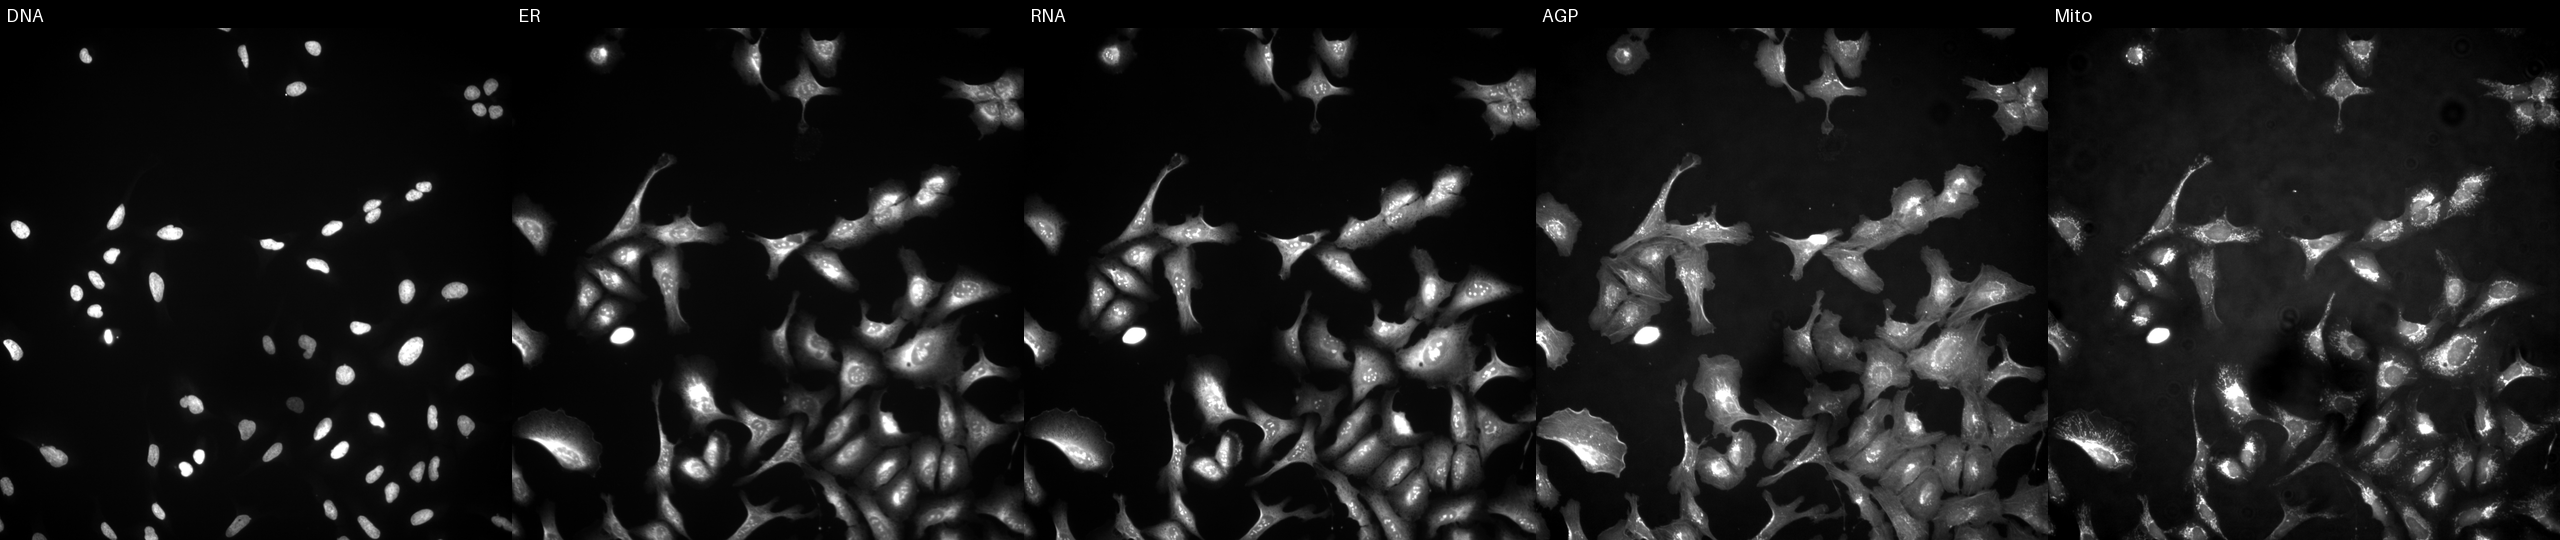
Five-channel Cell Painting image of U2OS cells with WDR76 overexpressed (ORF) (JUMP id JCP2022_903893). The five panels, left to right, show Hoechst 33342, concanavalin A, SYTO 14, phalloidin and WGA, MitoTracker.